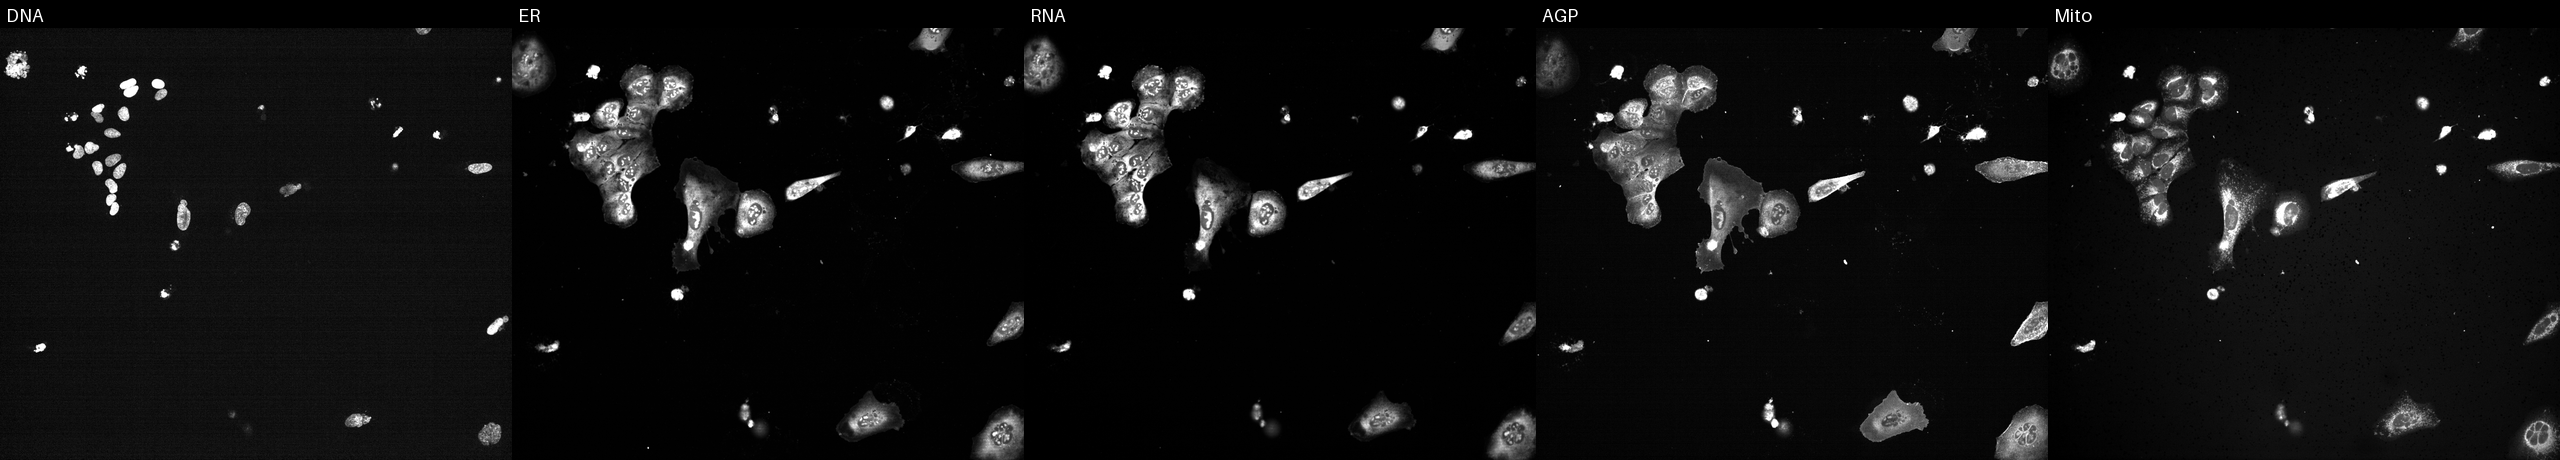
Five-channel Cell Painting image of U2OS cells with PLK1 knocked out by CRISPR (positive control). From left to right: Hoechst 33342, concanavalin A, SYTO 14, phalloidin and WGA, MitoTracker.